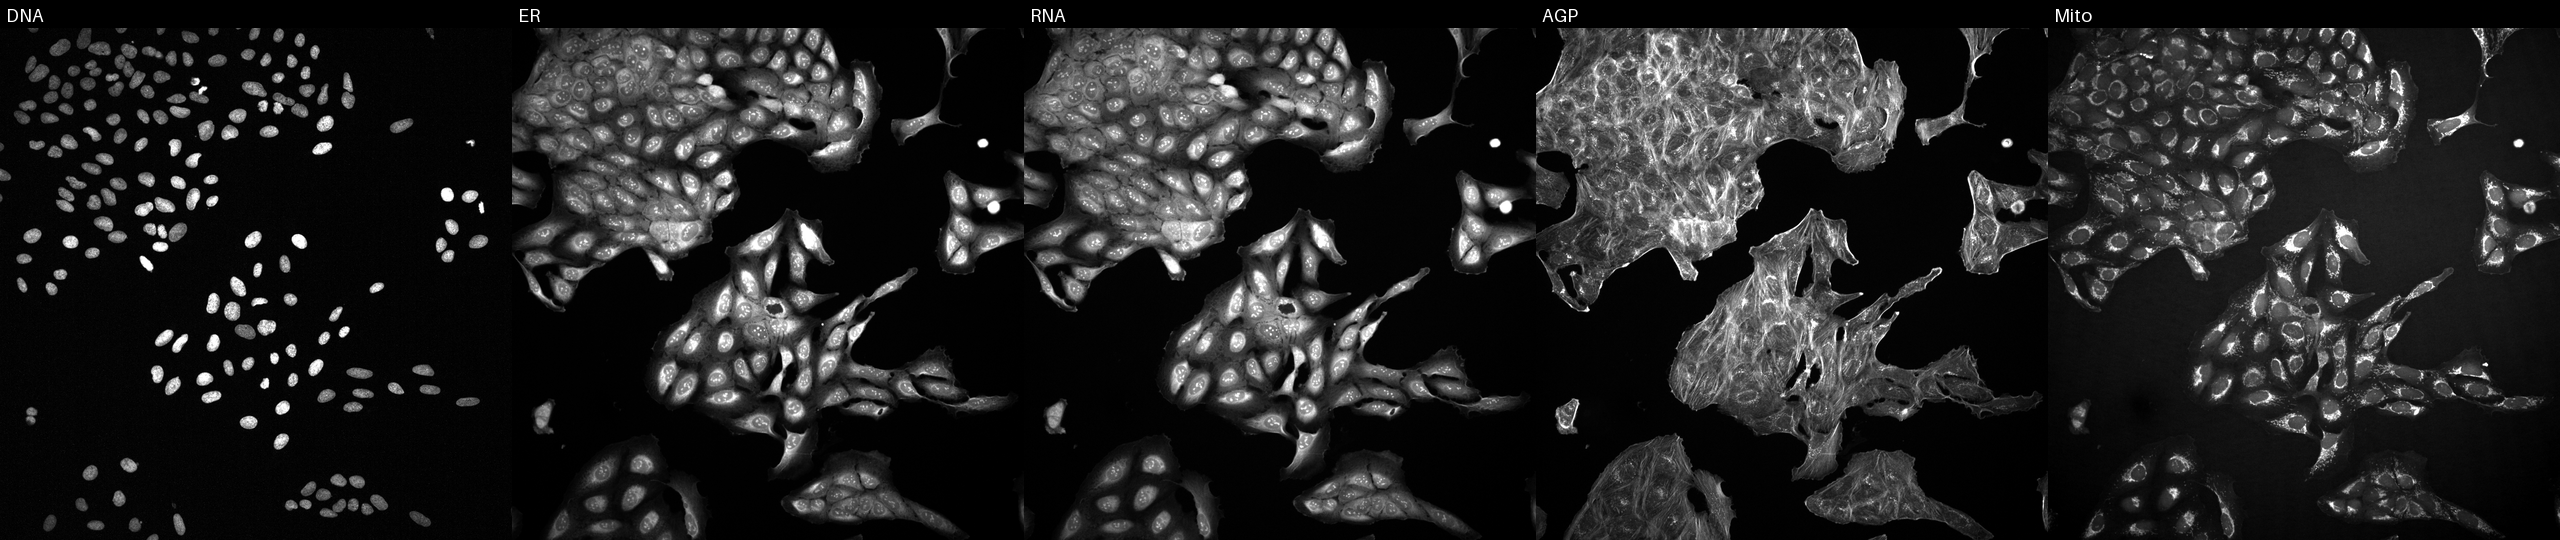
High-content fluorescence microscopy (Cell Painting). Cell line: U2OS. Perturbation: with an unidentified perturbation (not annotated in JUMP metadata). The five panels, left to right, show DNA (nuclei); ER (endoplasmic reticulum); RNA (nucleoli and cytoplasmic RNA); AGP (actin cytoskeleton, Golgi, and plasma membrane); Mito (mitochondria).